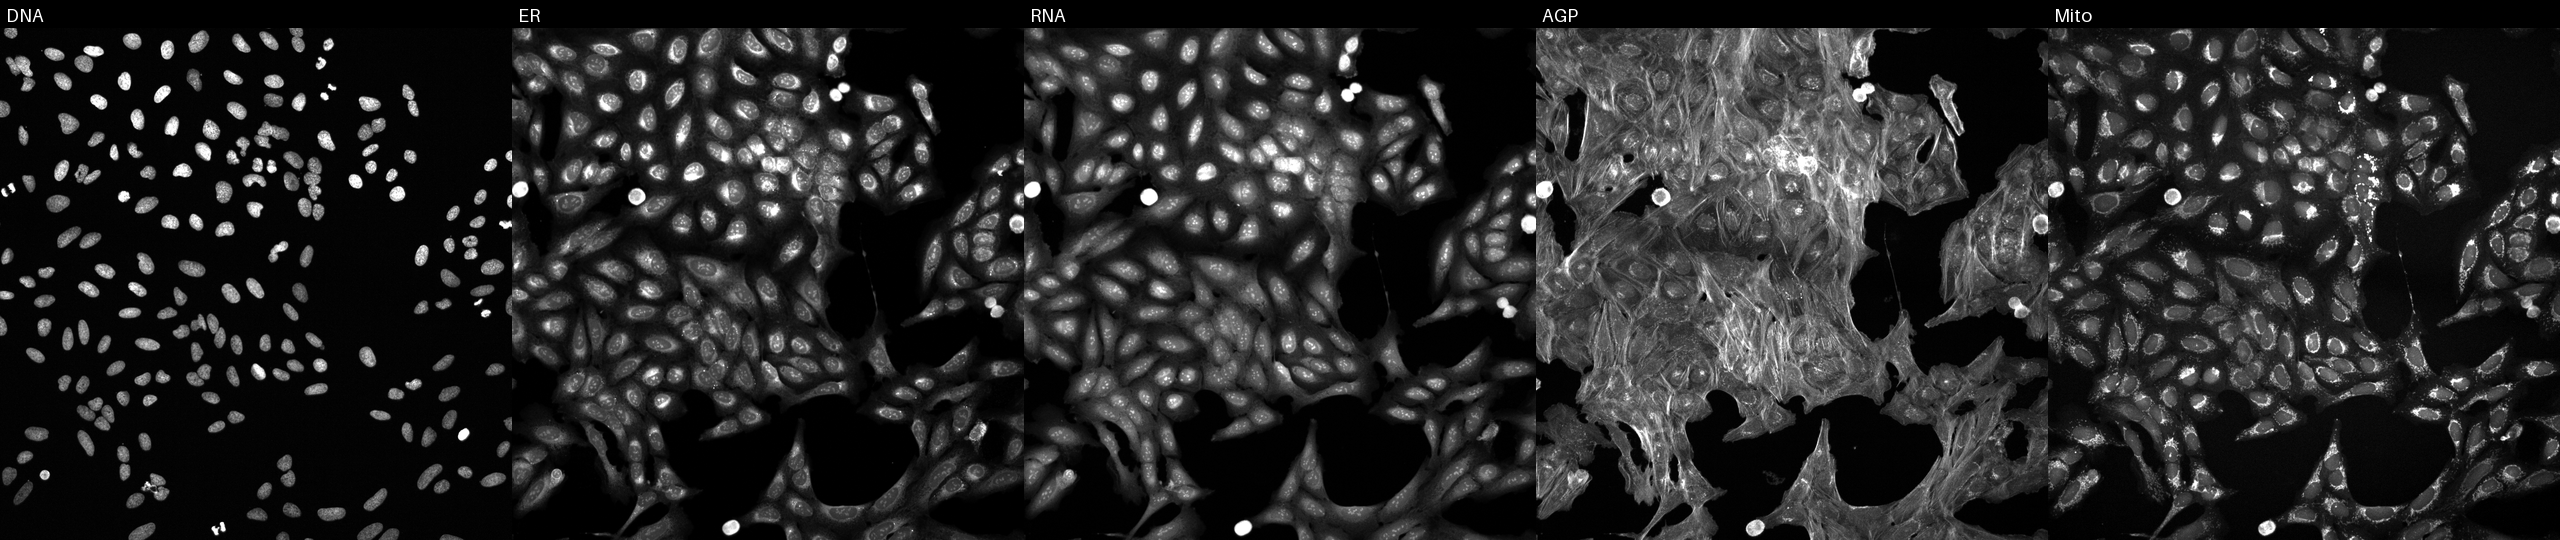
This image strip shows the five Cell Painting channels for a single field of U2OS cells exposed to a small-molecule compound (InChIKey NUKYPUAOHBNCPY-UHFFFAOYSA-N) (JUMP id JCP2022_061437). Channels (left→right): DNA, ER, RNA, AGP, and Mito.